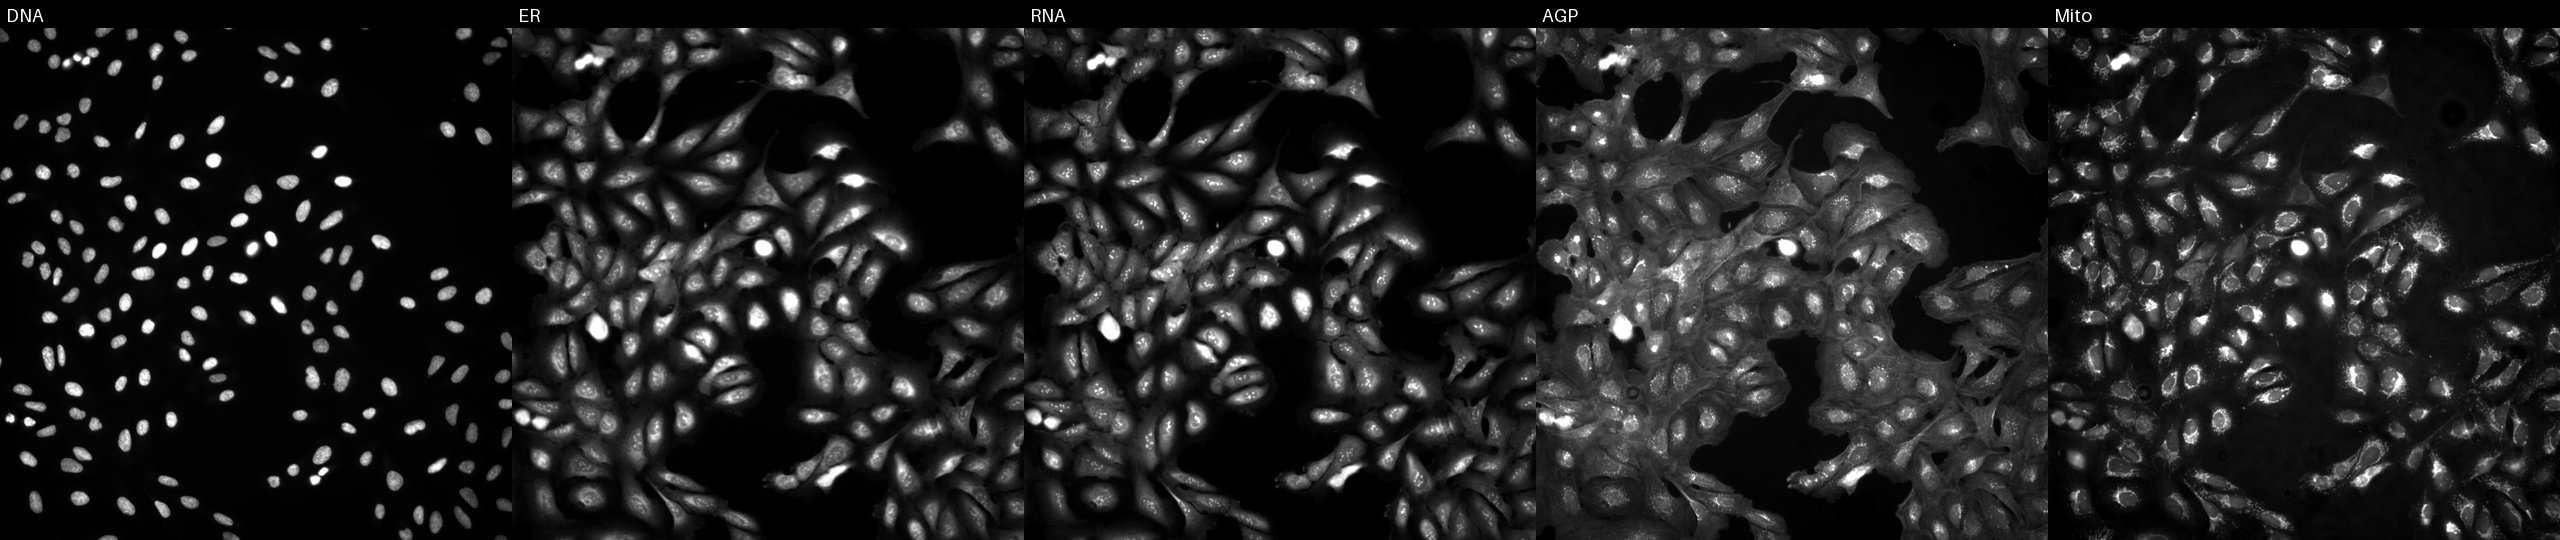
High-content fluorescence microscopy (Cell Painting). Cell line: U2OS. Perturbation: in an empty control well (no perturbation). From left to right: Hoechst 33342, concanavalin A, SYTO 14, phalloidin and WGA, MitoTracker.